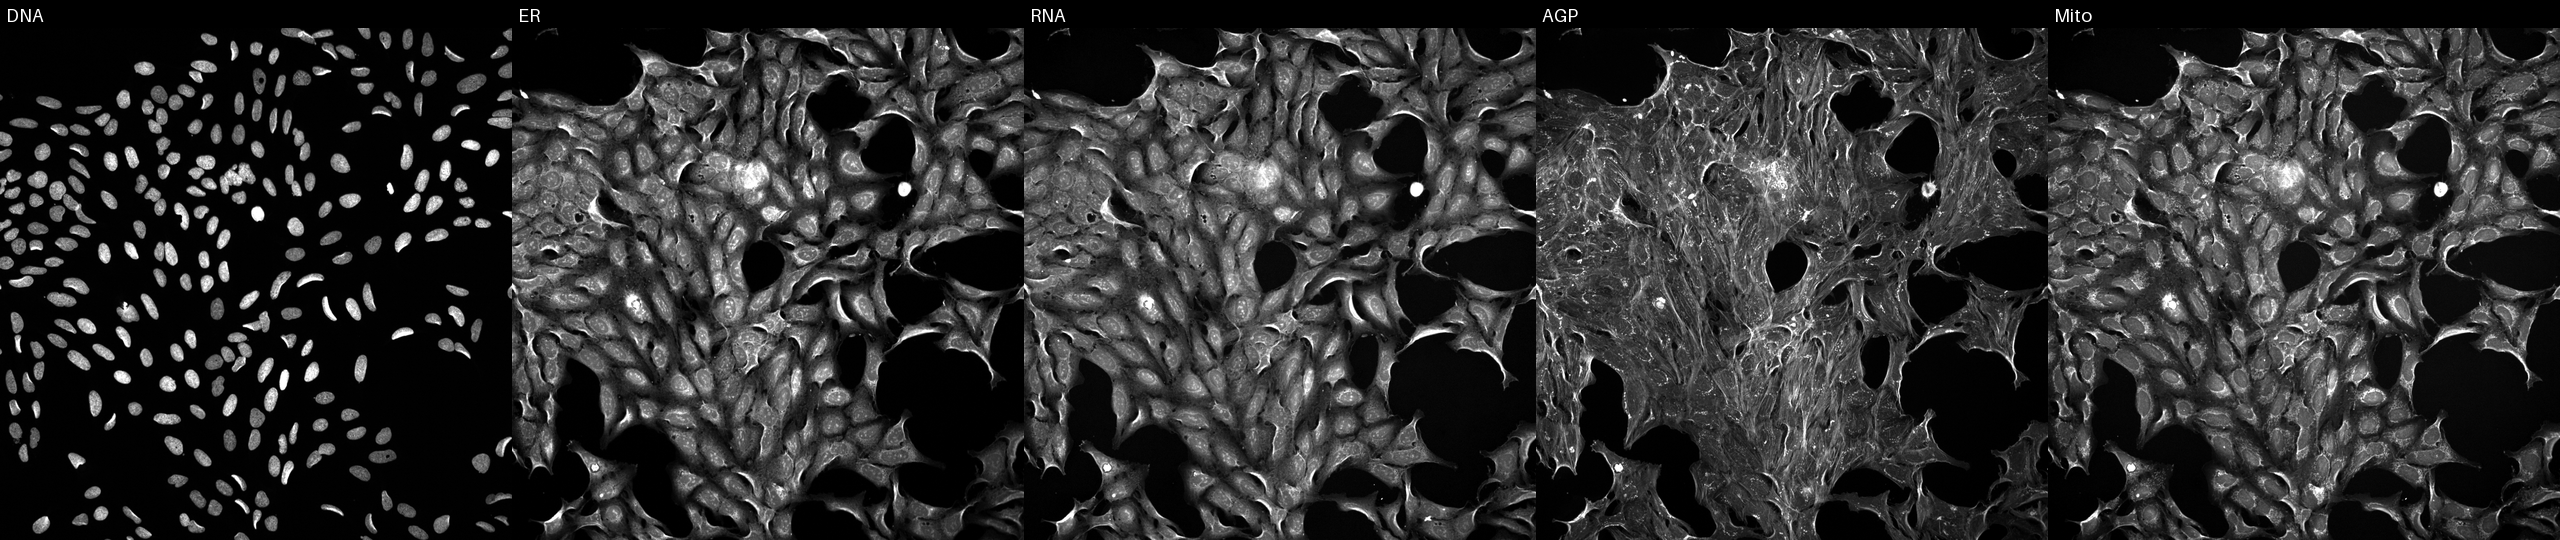
JUMP Cell Painting — TARGET2 plate. U2OS cells treated with a small-molecule compound (InChIKey KAJXOWFGKYKMMZ-UHFFFAOYSA-N) [SMILES: O=C1NC(=O)c2c1c1c3ccccc3[nH]c1c1[nH]c3ccccc3c21]. Panels show, left to right, DNA, ER, RNA, AGP, and Mito. Source 5, plate ACPJUM012, well M23.